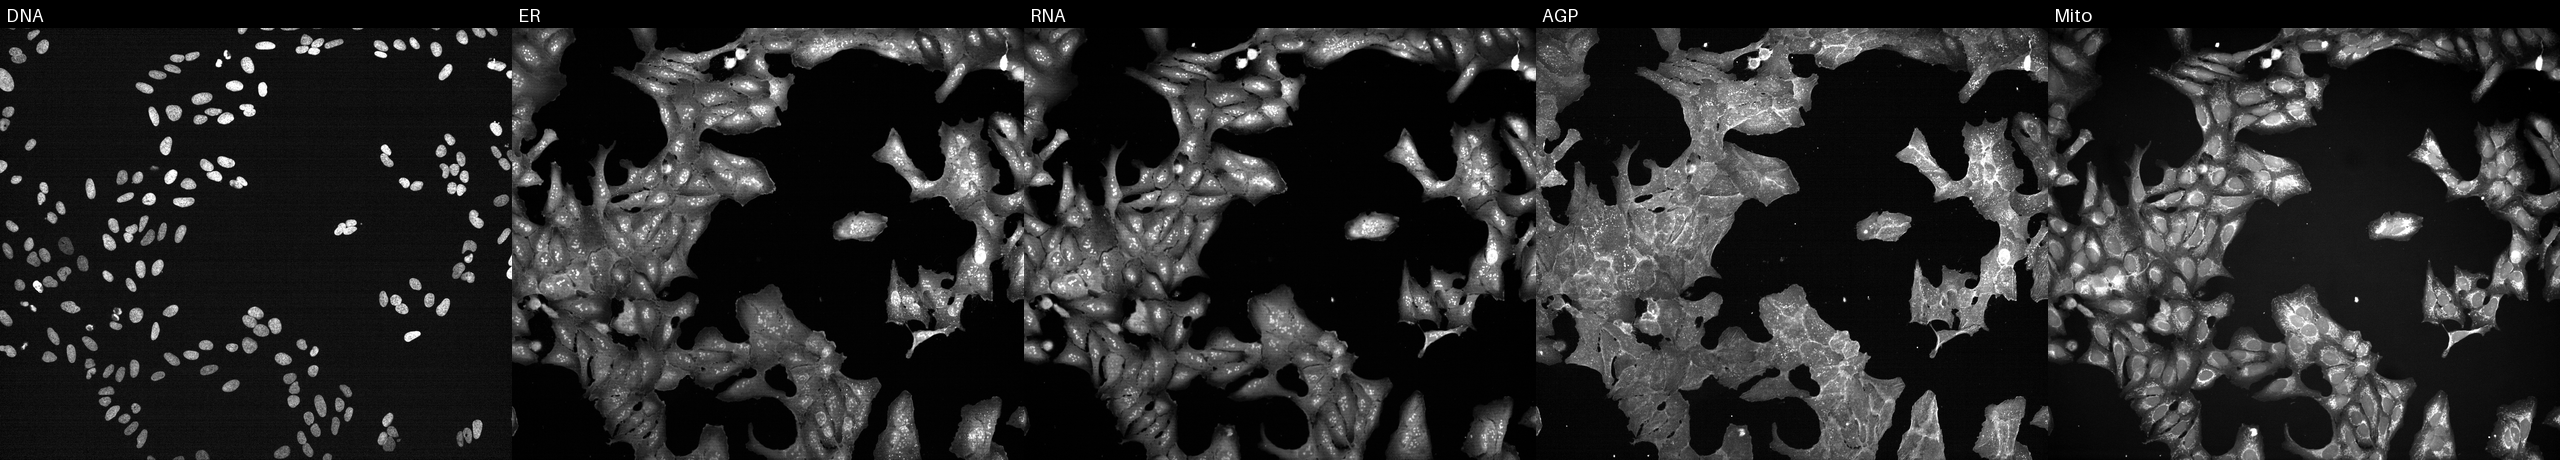
JUMP Cell Painting — TARGET2 plate. U2OS cells perturbed with a small-molecule compound (InChIKey BLVQHYHDYFTPDV-UHFFFAOYSA-N). Channels (left→right): DNA (nuclei); ER (endoplasmic reticulum); RNA (nucleoli and cytoplasmic RNA); AGP (actin cytoskeleton, Golgi, and plasma membrane); Mito (mitochondria). Source 7, plate CP2-SC1-25, well N04.